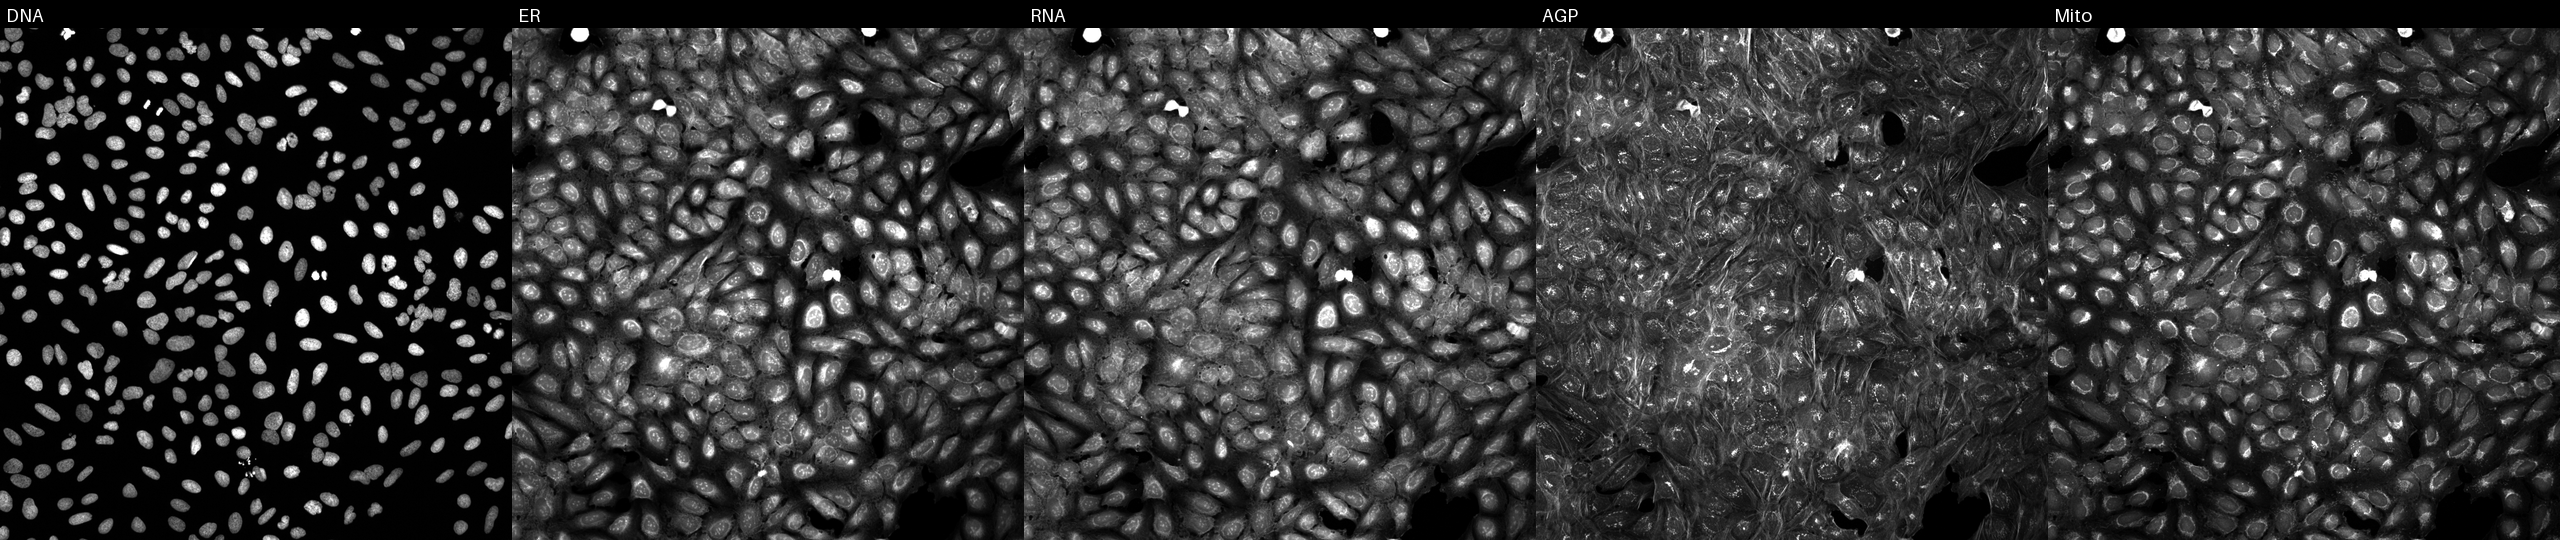
High-content fluorescence microscopy (Cell Painting). Cell line: U2OS. Perturbation: perturbed with a small-molecule compound (InChIKey JOXKSMCWIONIHI-UHFFFAOYSA-N). Channels (left→right): DNA, ER, RNA, AGP, and Mito.